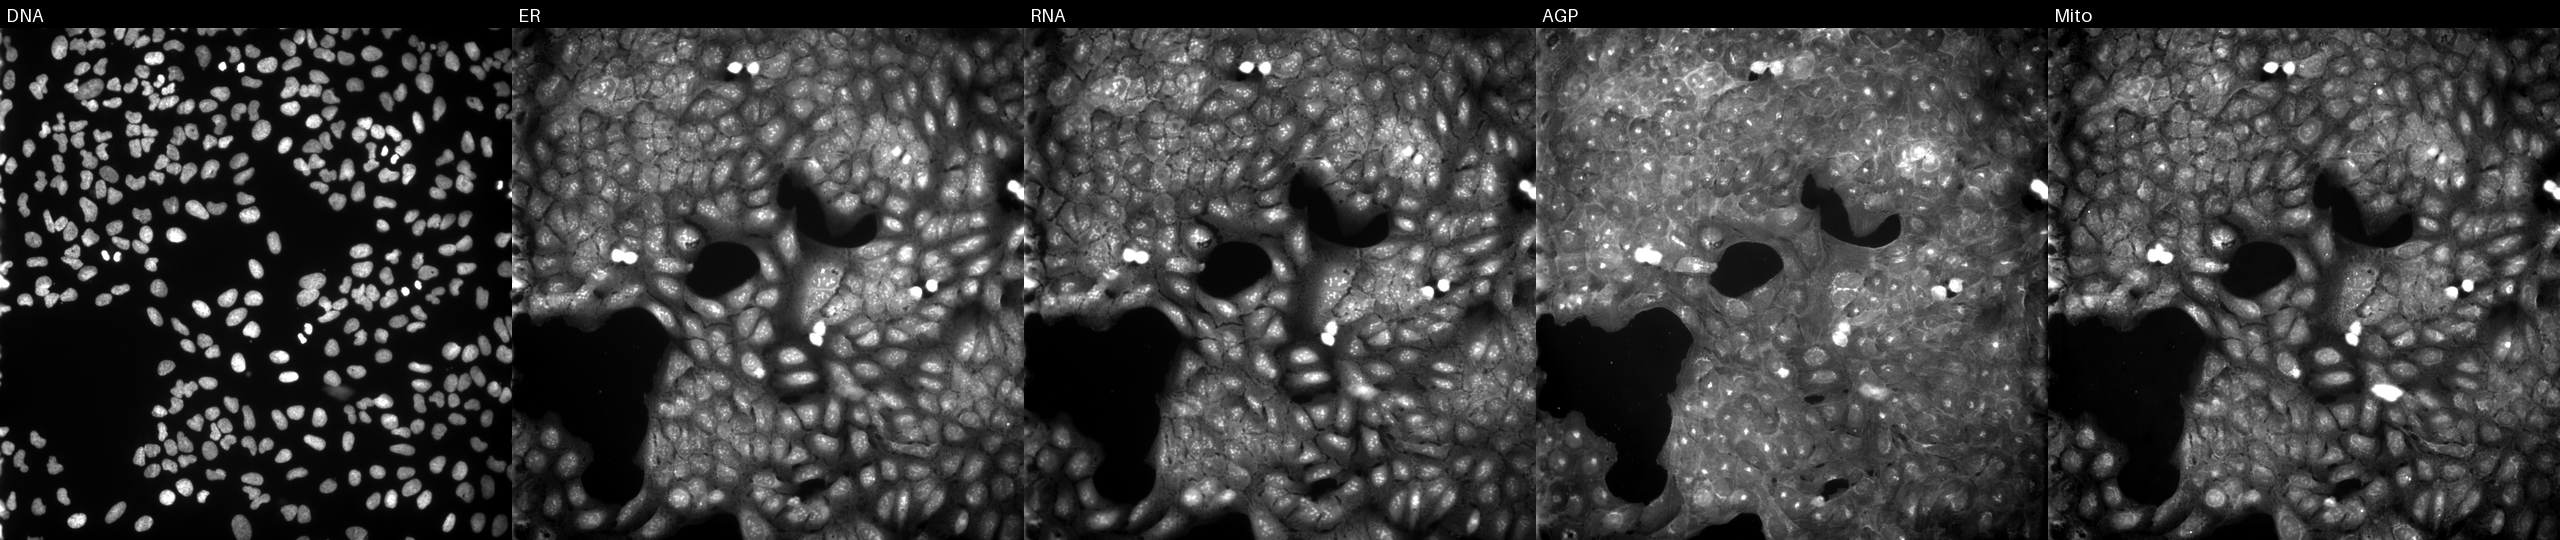
Five-channel Cell Painting image of U2OS cells treated with DMSO vehicle only (negative control) (JUMP id JCP2022_033924). Channels (left→right): Hoechst 33342, concanavalin A, SYTO 14, phalloidin and WGA, MitoTracker.